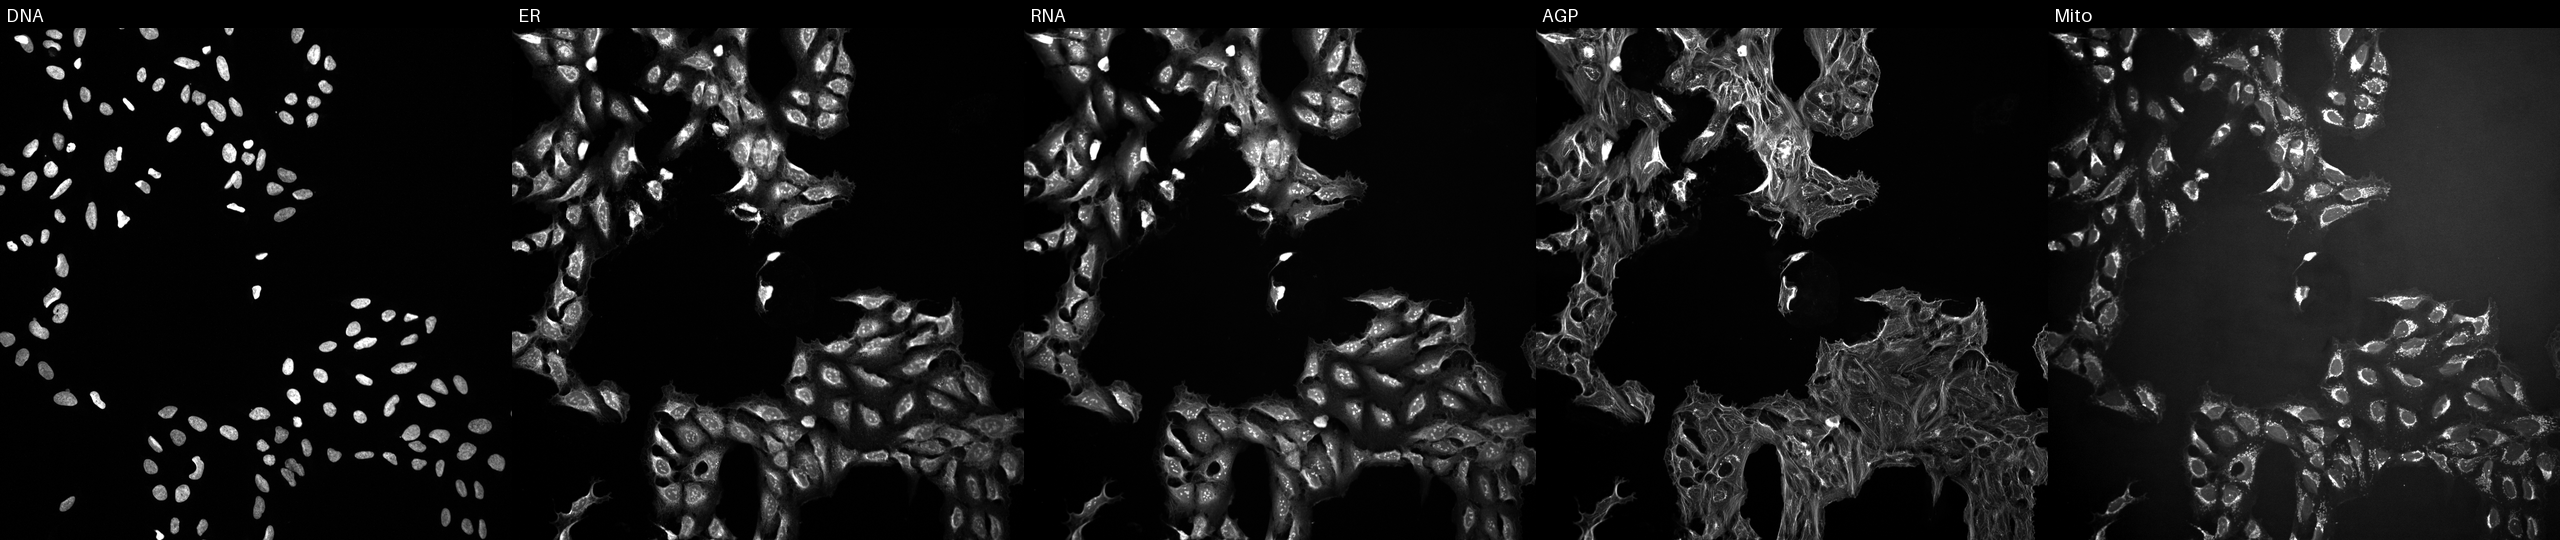
Panels show, left to right, DNA (nuclei); ER (endoplasmic reticulum); RNA (nucleoli and cytoplasmic RNA); AGP (actin cytoskeleton, Golgi, and plasma membrane); Mito (mitochondria). U2OS osteosarcoma cells exposed to a small-molecule compound (InChIKey XRKYMMUGXMWDAO-UHFFFAOYSA-N) [SMILES: O=c1cc(-c2cccc3c2Sc2ccccc2S3)oc(N2CCOCC2)c1]. Cell Painting assay, JUMP-CP dataset. Source 10, plate Dest210727-153003, well K15.